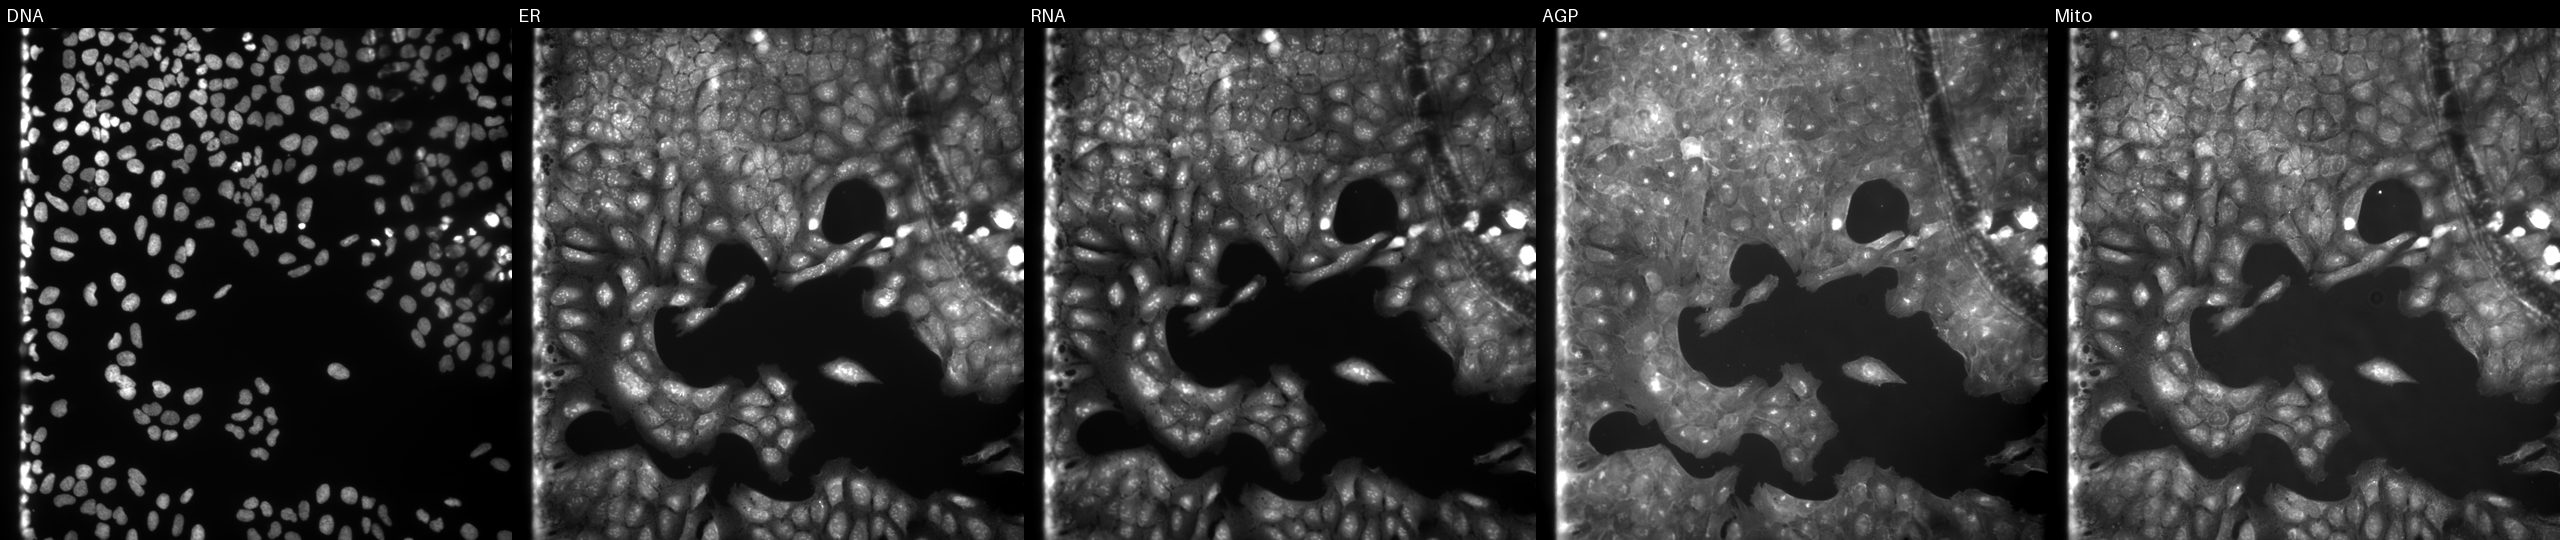
Five-channel Cell Painting image of U2OS cells treated with a small-molecule compound (InChIKey HFEKSIAWANDSHK-UHFFFAOYSA-N). From left to right: DNA (nuclei); ER (endoplasmic reticulum); RNA (nucleoli and cytoplasmic RNA); AGP (actin cytoskeleton, Golgi, and plasma membrane); Mito (mitochondria). Source 9, plate GR00003382, well J11.